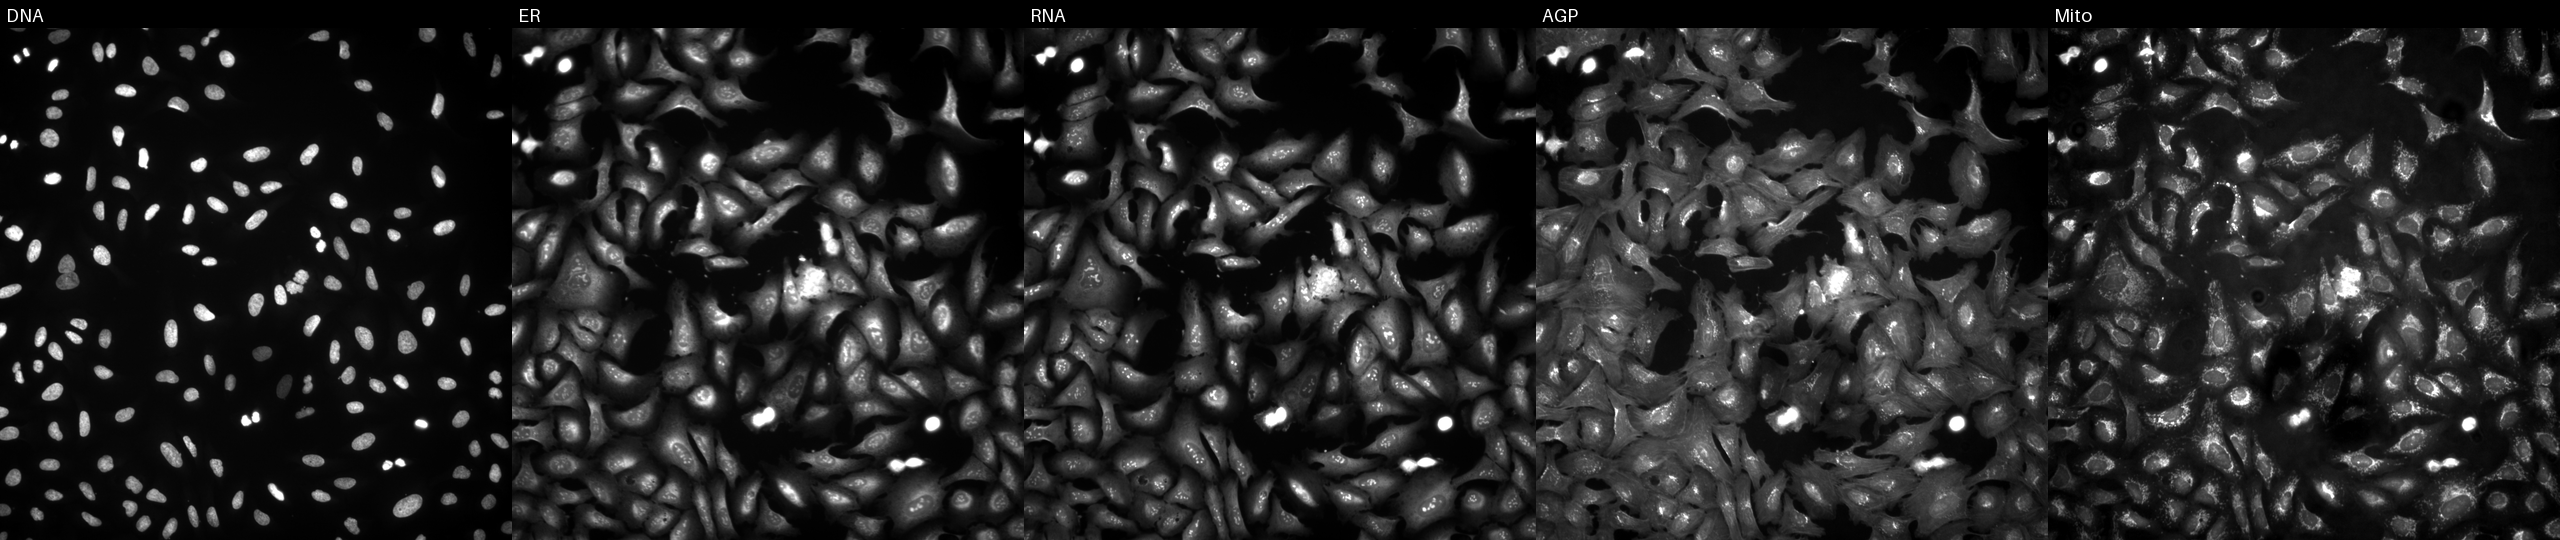
Five-channel Cell Painting image of U2OS cells overexpressing GSTM2 via ORF transduction. Panels show, left to right, DNA, ER, RNA, AGP, and Mito.